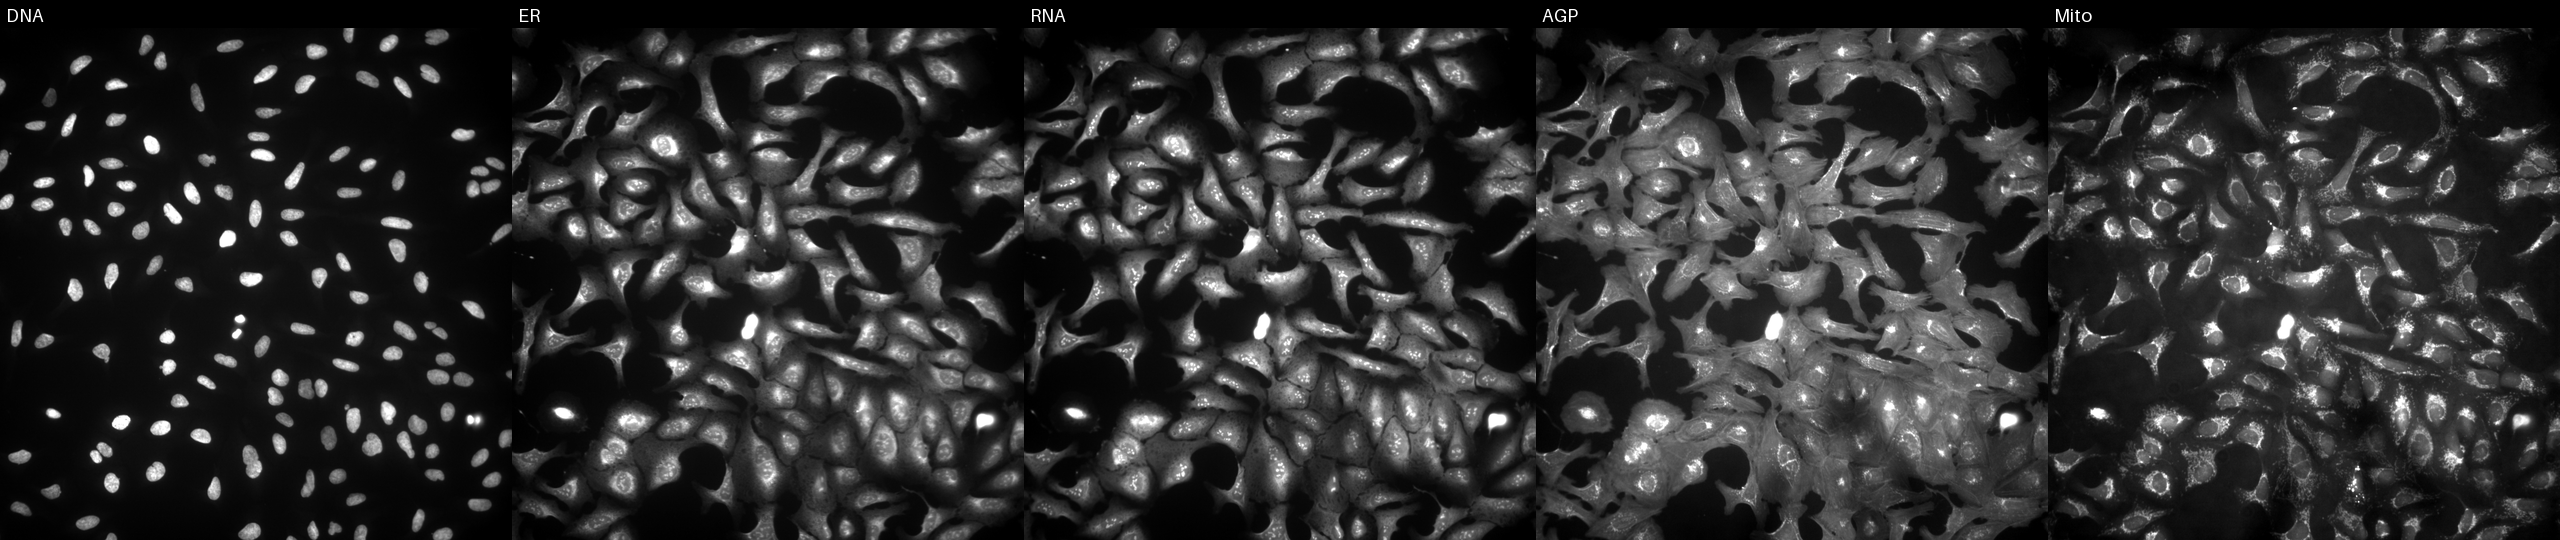
This image strip shows the five Cell Painting channels for a single field of U2OS cells with C7orf31 overexpressed (ORF). Channels (left→right): DNA (nuclei); ER (endoplasmic reticulum); RNA (nucleoli and cytoplasmic RNA); AGP (actin cytoskeleton, Golgi, and plasma membrane); Mito (mitochondria).